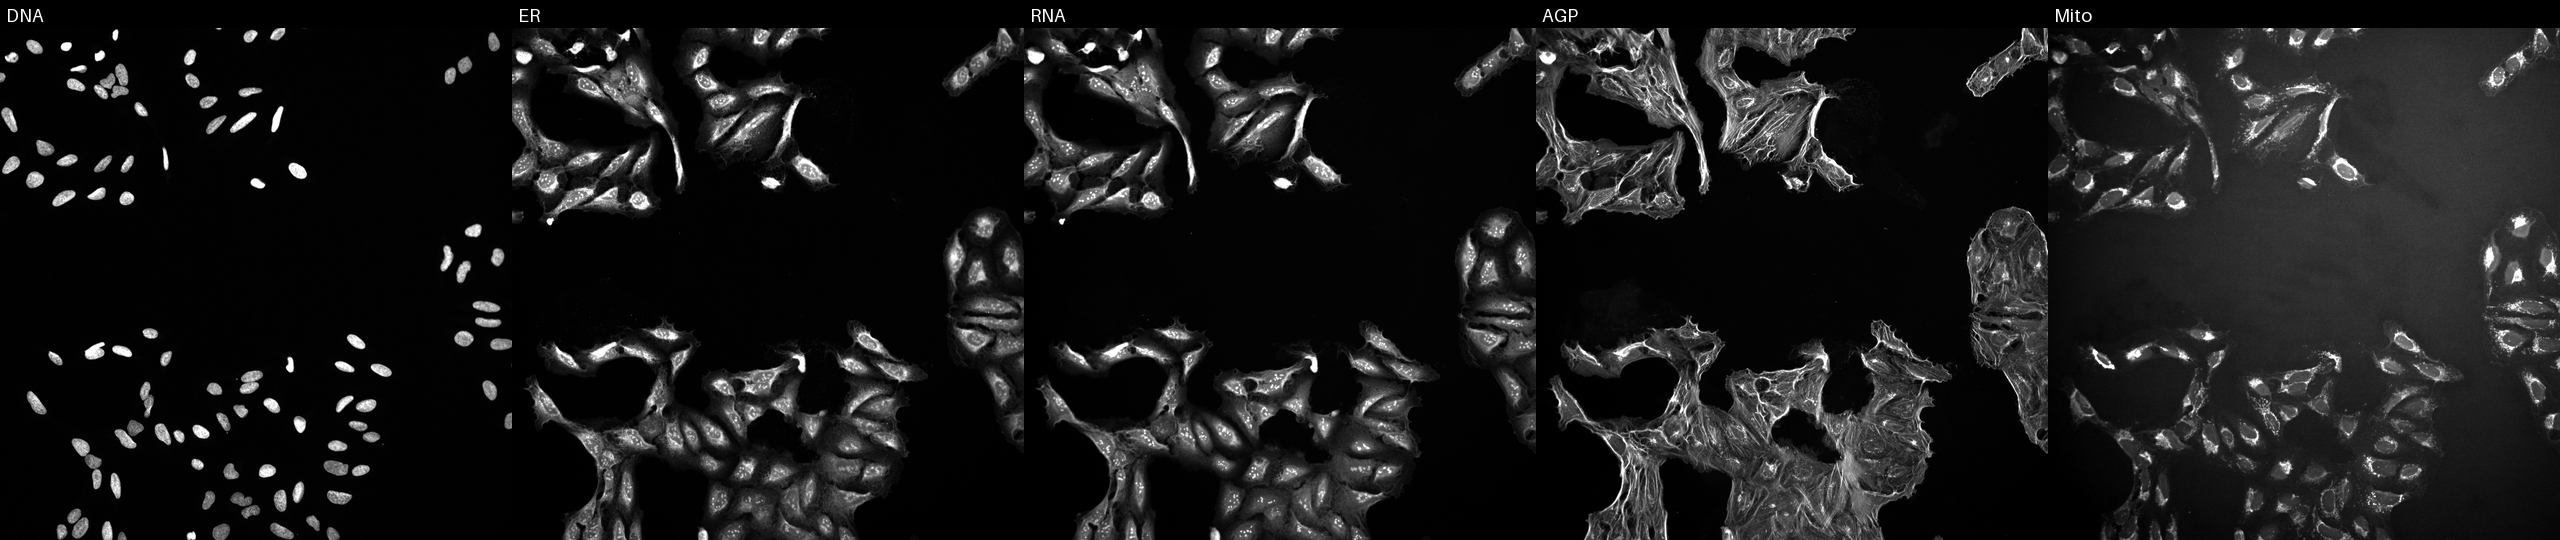
Five-channel Cell Painting image of U2OS cells treated with a small-molecule compound (InChIKey KPYSYYIEGFHWSV-UHFFFAOYSA-N). Panels show, left to right, Hoechst 33342, concanavalin A, SYTO 14, phalloidin and WGA, MitoTracker.